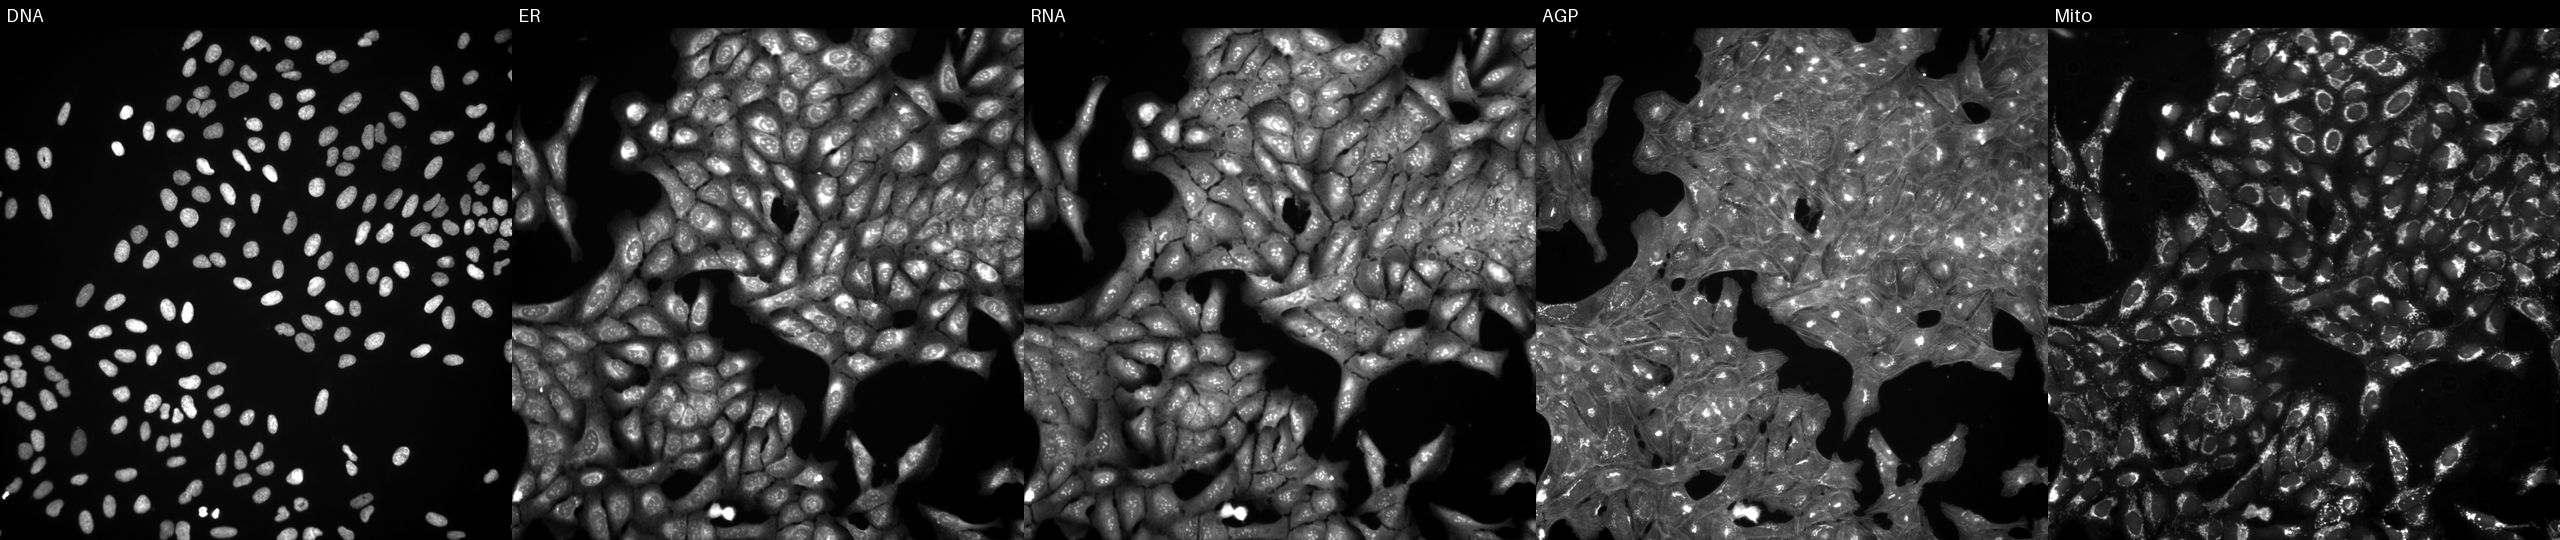
This image strip shows the five Cell Painting channels for a single field of U2OS cells perturbed with a small-molecule compound (InChIKey VCPYHJRPPOKQIE-UHFFFAOYSA-N) [SMILES: O=C1CC(c2cccc(Cl)c2)c2ccc3ccccc3c2N1]. Channels (left→right): DNA, ER, RNA, AGP, and Mito.